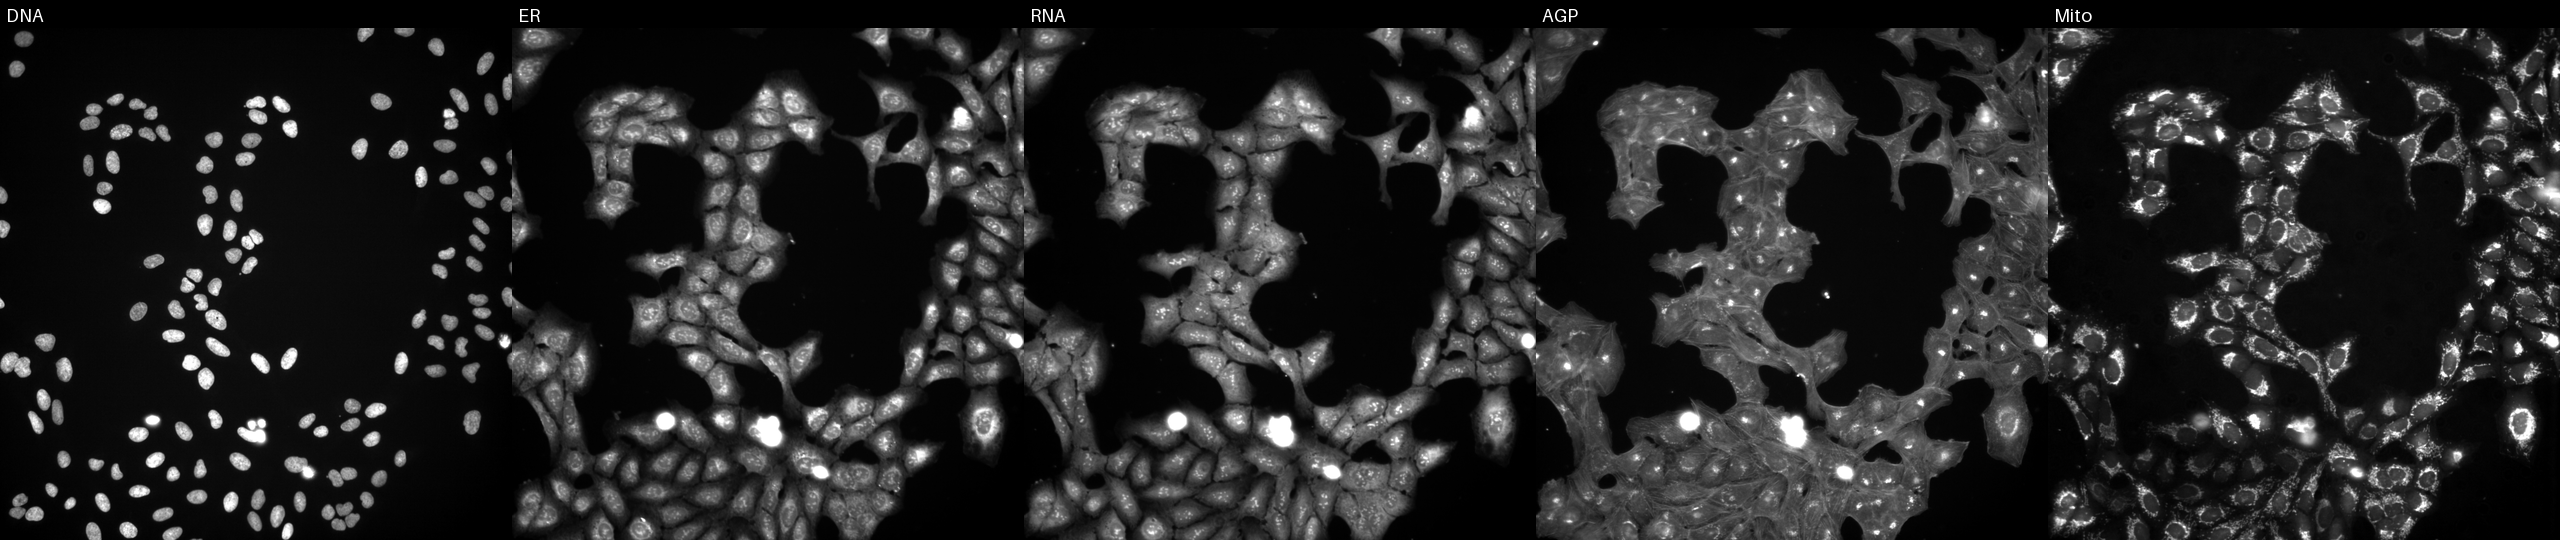
Five-channel Cell Painting image of U2OS cells exposed to a small-molecule compound (InChIKey JOFJJLWKHPYOLP-UHFFFAOYSA-N) [SMILES: CC(C)CNC(=O)c1cc(-c2ccco2)nc2ccccc12] (JUMP id JCP2022_041058). Panels show, left to right, DNA (nuclei); ER (endoplasmic reticulum); RNA (nucleoli and cytoplasmic RNA); AGP (actin cytoskeleton, Golgi, and plasma membrane); Mito (mitochondria). Source 3, plate BR5867b3, well E08.